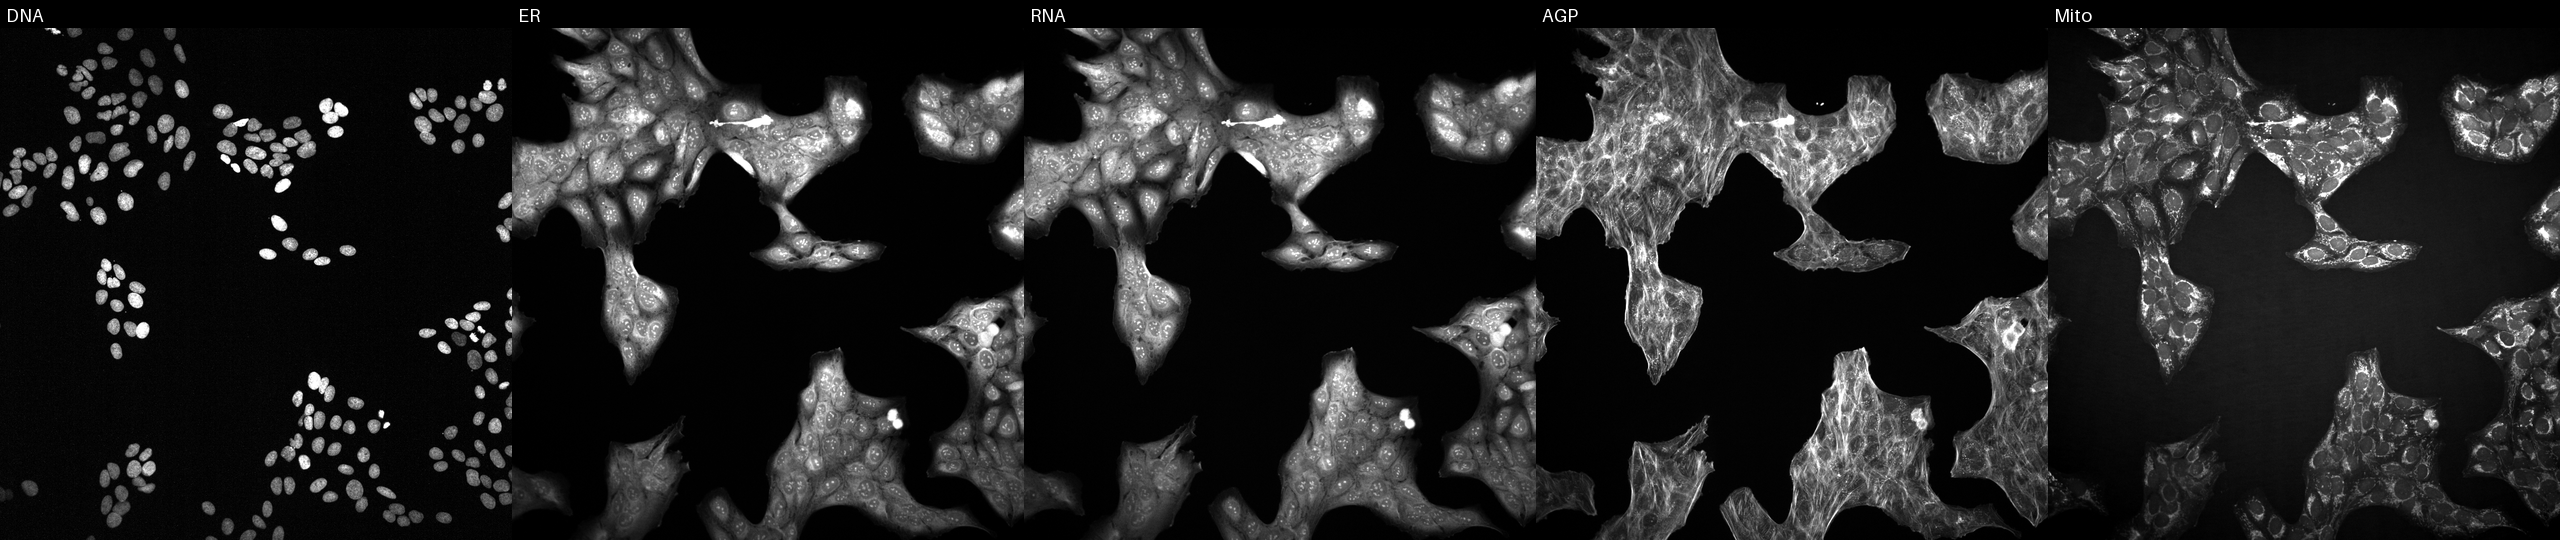
JUMP Cell Painting — COMPOUND plate. U2OS cells exposed to the positive-control compound LY2109761 (JUMP id JCP2022_035095). Panels show, left to right, DNA (nuclei); ER (endoplasmic reticulum); RNA (nucleoli and cytoplasmic RNA); AGP (actin cytoskeleton, Golgi, and plasma membrane); Mito (mitochondria).